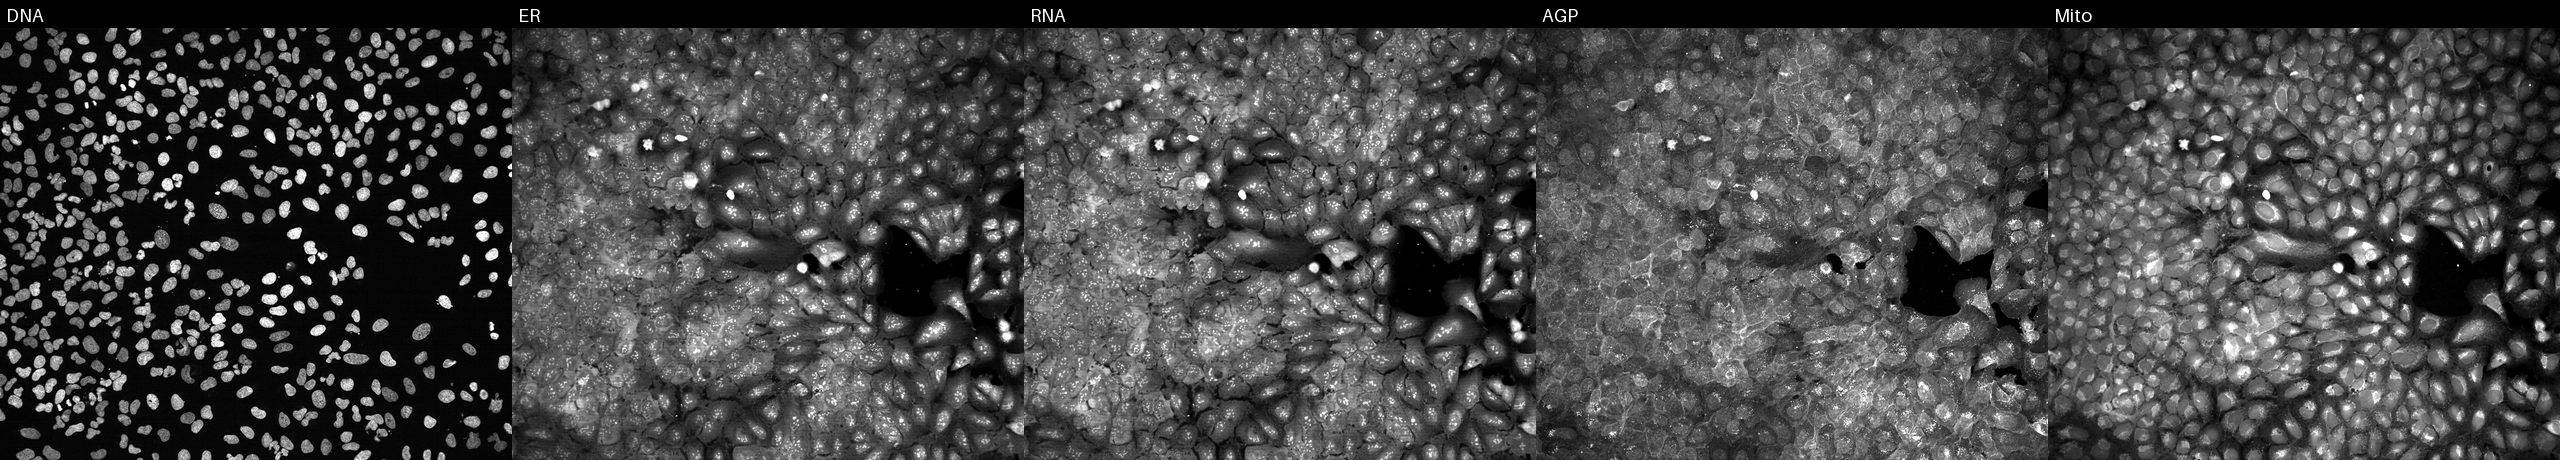
This image strip shows the five Cell Painting channels for a single field of U2OS cells following CRISPR knockout of IMMP1L (JUMP id JCP2022_803412). The five panels, left to right, show DNA (nuclei); ER (endoplasmic reticulum); RNA (nucleoli and cytoplasmic RNA); AGP (actin cytoskeleton, Golgi, and plasma membrane); Mito (mitochondria). Source 13, plate CP-CC9-R1-02, well C07.